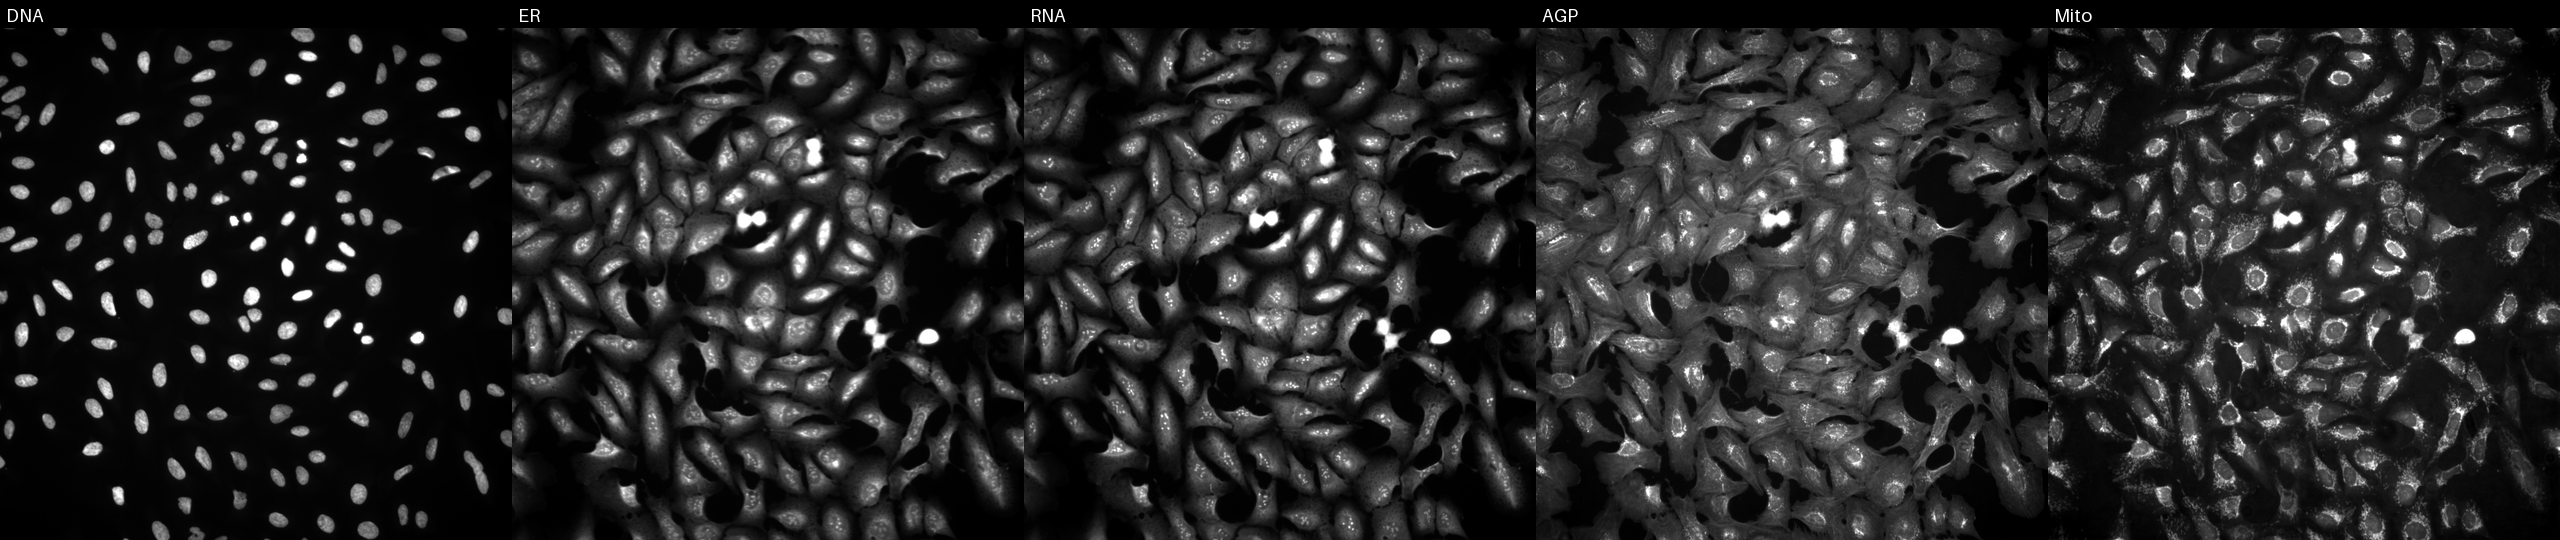
JUMP Cell Painting — ORF plate. U2OS cells transduced with an ORF construct for ISG20. From left to right: DNA (nuclei); ER (endoplasmic reticulum); RNA (nucleoli and cytoplasmic RNA); AGP (actin cytoskeleton, Golgi, and plasma membrane); Mito (mitochondria). Source 4, plate BR00124787, well C24.